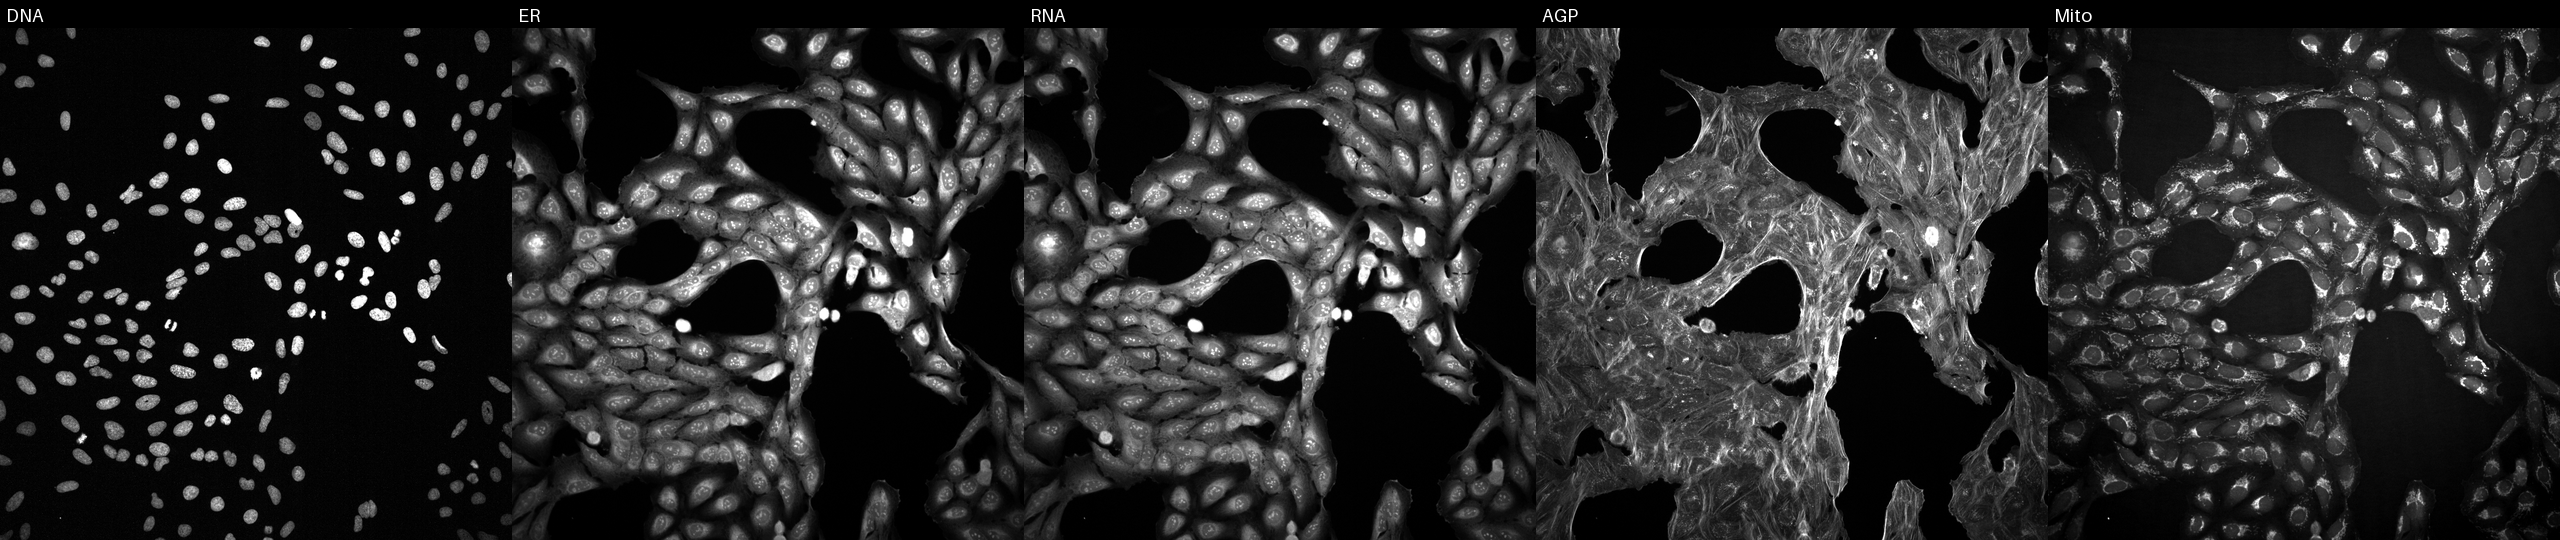
This image strip shows the five Cell Painting channels for a single field of U2OS cells with an unidentified perturbation (not annotated in JUMP metadata). From left to right: Hoechst 33342, concanavalin A, SYTO 14, phalloidin and WGA, MitoTracker.